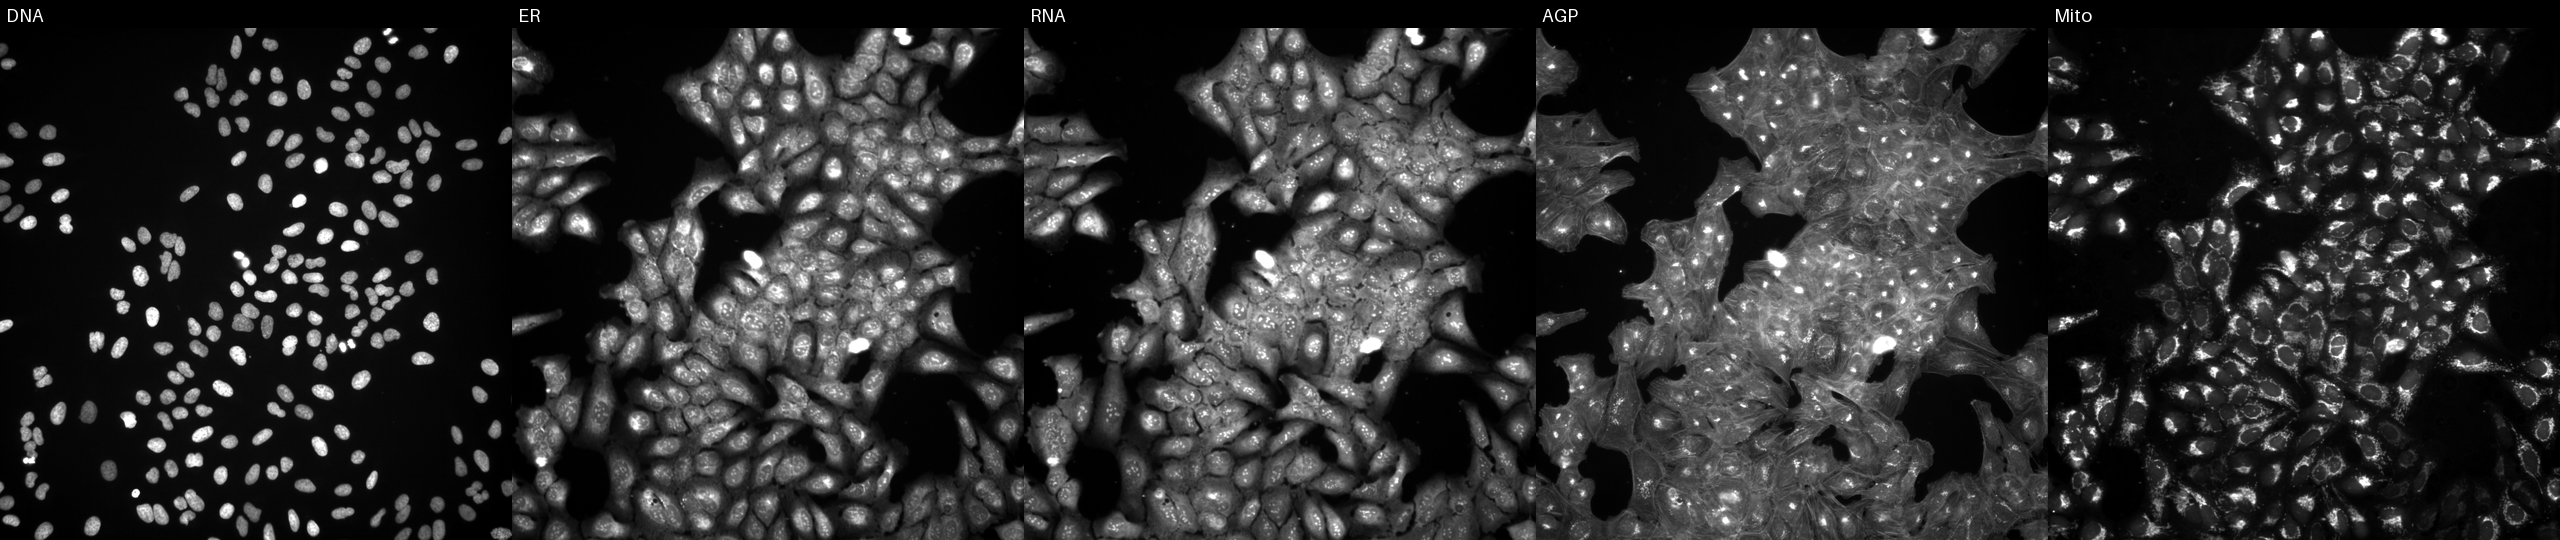
U2OS cells, Cell Painting assay, treated with a small-molecule compound (InChIKey MQBLYNHATCQBPT-UHFFFAOYSA-N). The five panels, left to right, show DNA, ER, RNA, AGP, and Mito. Each panel is percentile-stretched 16-bit fluorescence. Source 3, plate BR5867b3, well K15.